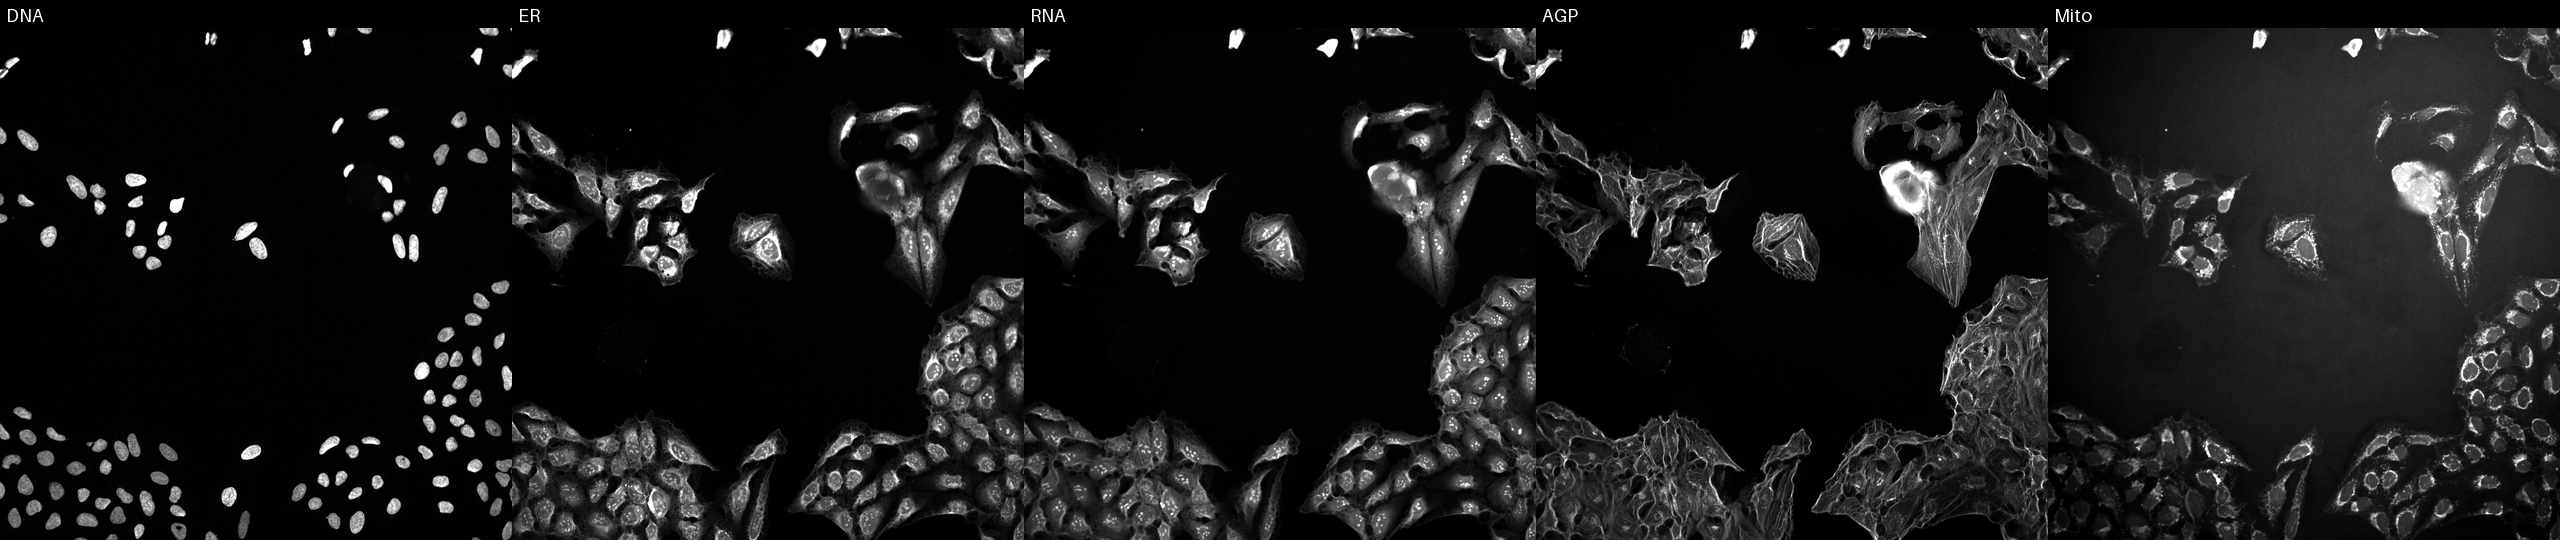
U2OS cells, Cell Painting assay, exposed to DMSO alone as a negative control (JUMP id JCP2022_033924). From left to right: DNA, ER, RNA, AGP, and Mito. Each panel is percentile-stretched 16-bit fluorescence.